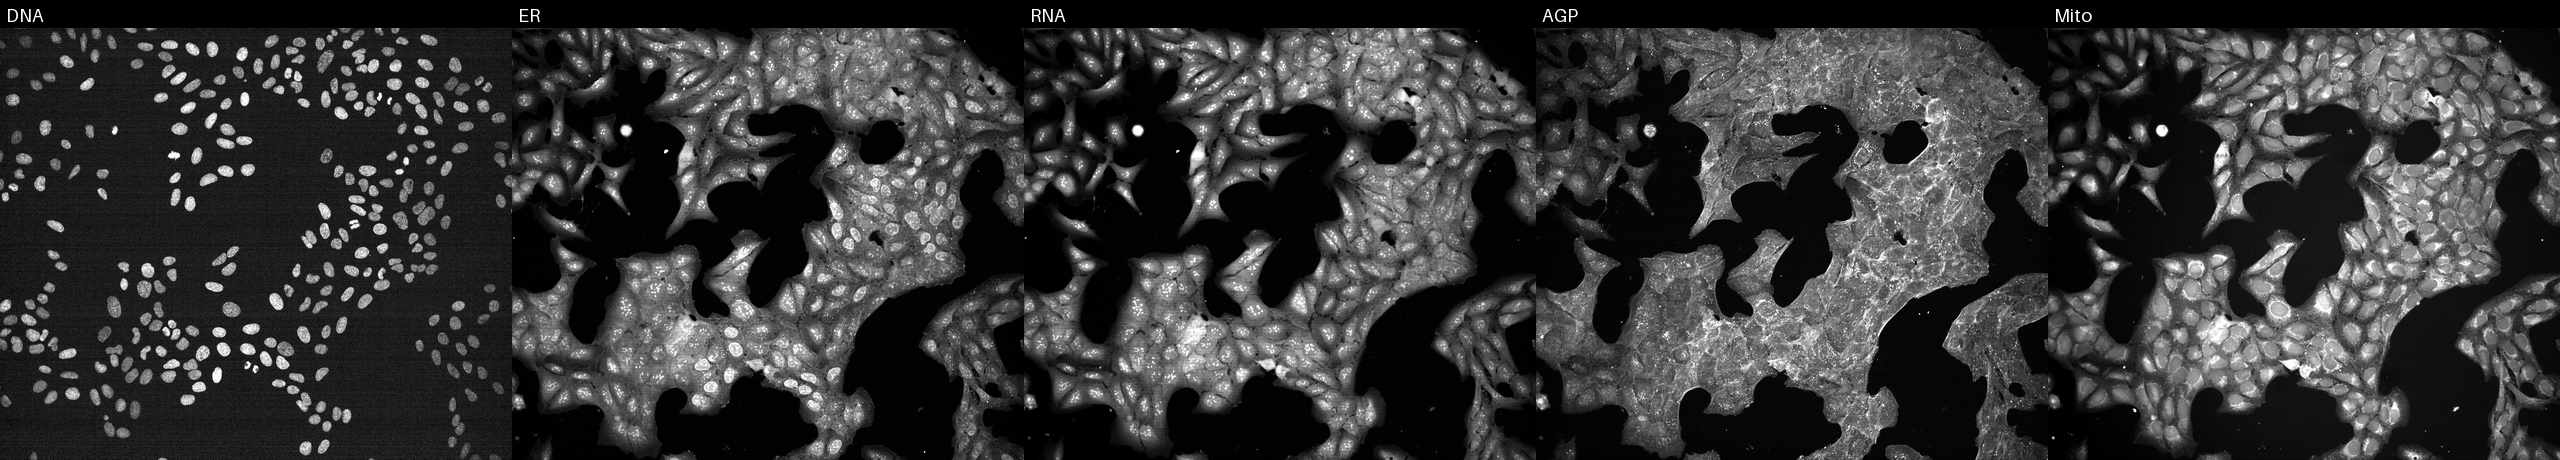
Five-channel Cell Painting image of U2OS cells exposed to a small-molecule compound (InChIKey HULPONUAINYLQQ-UHFFFAOYSA-N). The five panels, left to right, show DNA (nuclei); ER (endoplasmic reticulum); RNA (nucleoli and cytoplasmic RNA); AGP (actin cytoskeleton, Golgi, and plasma membrane); Mito (mitochondria). Source 7, plate CP1-SC1-25, well I18.